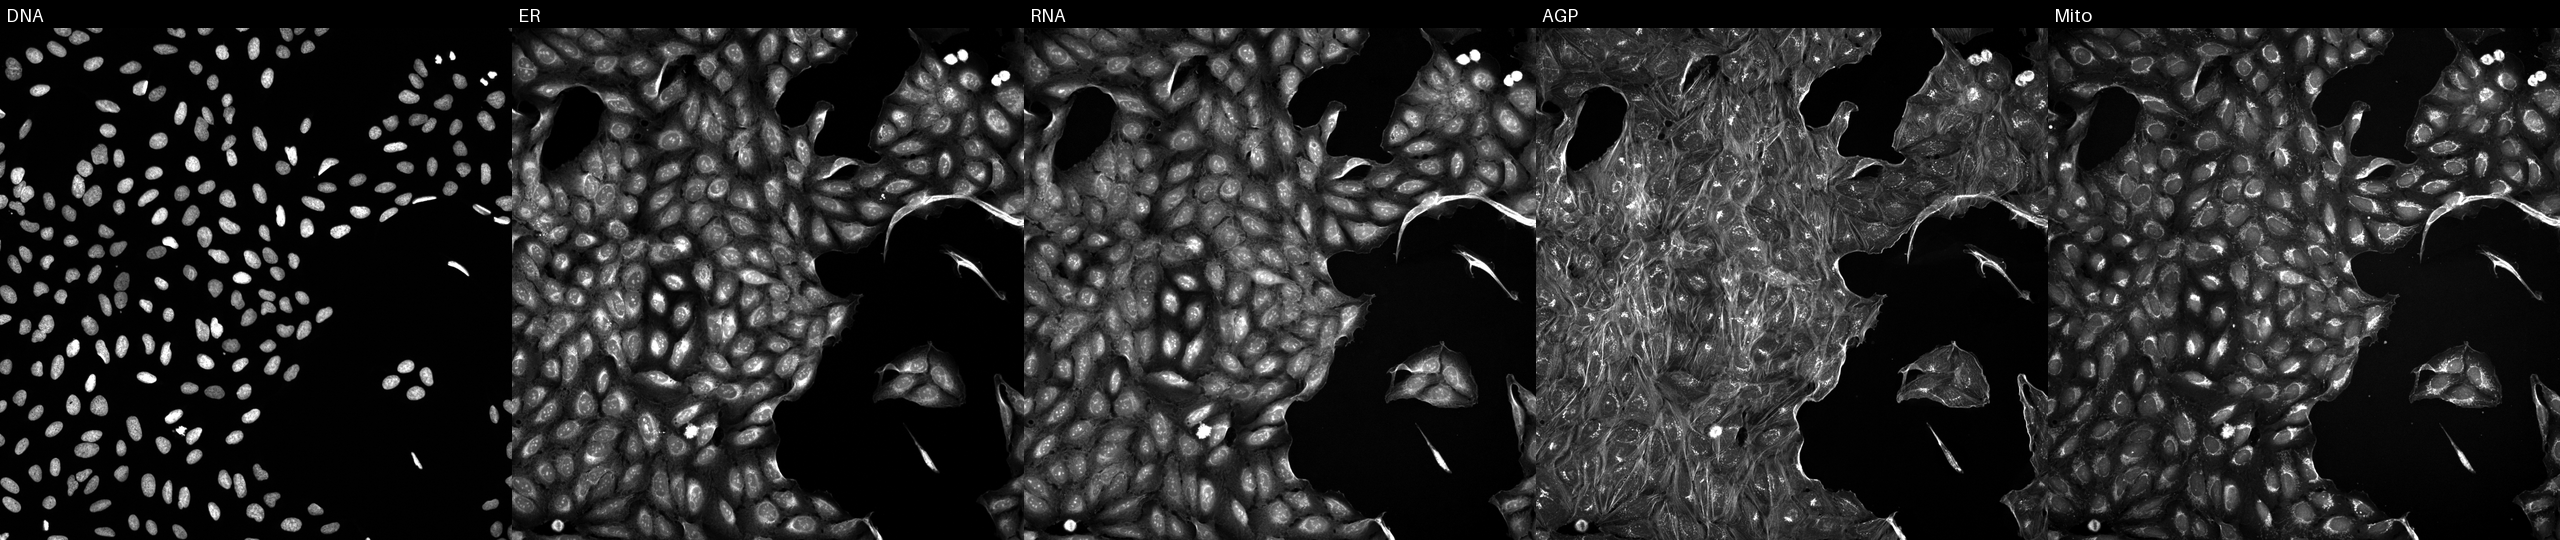
U2OS cells, Cell Painting assay, exposed to DMSO alone as a negative control. Channels (left→right): DNA (nuclei); ER (endoplasmic reticulum); RNA (nucleoli and cytoplasmic RNA); AGP (actin cytoskeleton, Golgi, and plasma membrane); Mito (mitochondria). Each panel is percentile-stretched 16-bit fluorescence. Source 5, plate ACPJUM032, well A05.